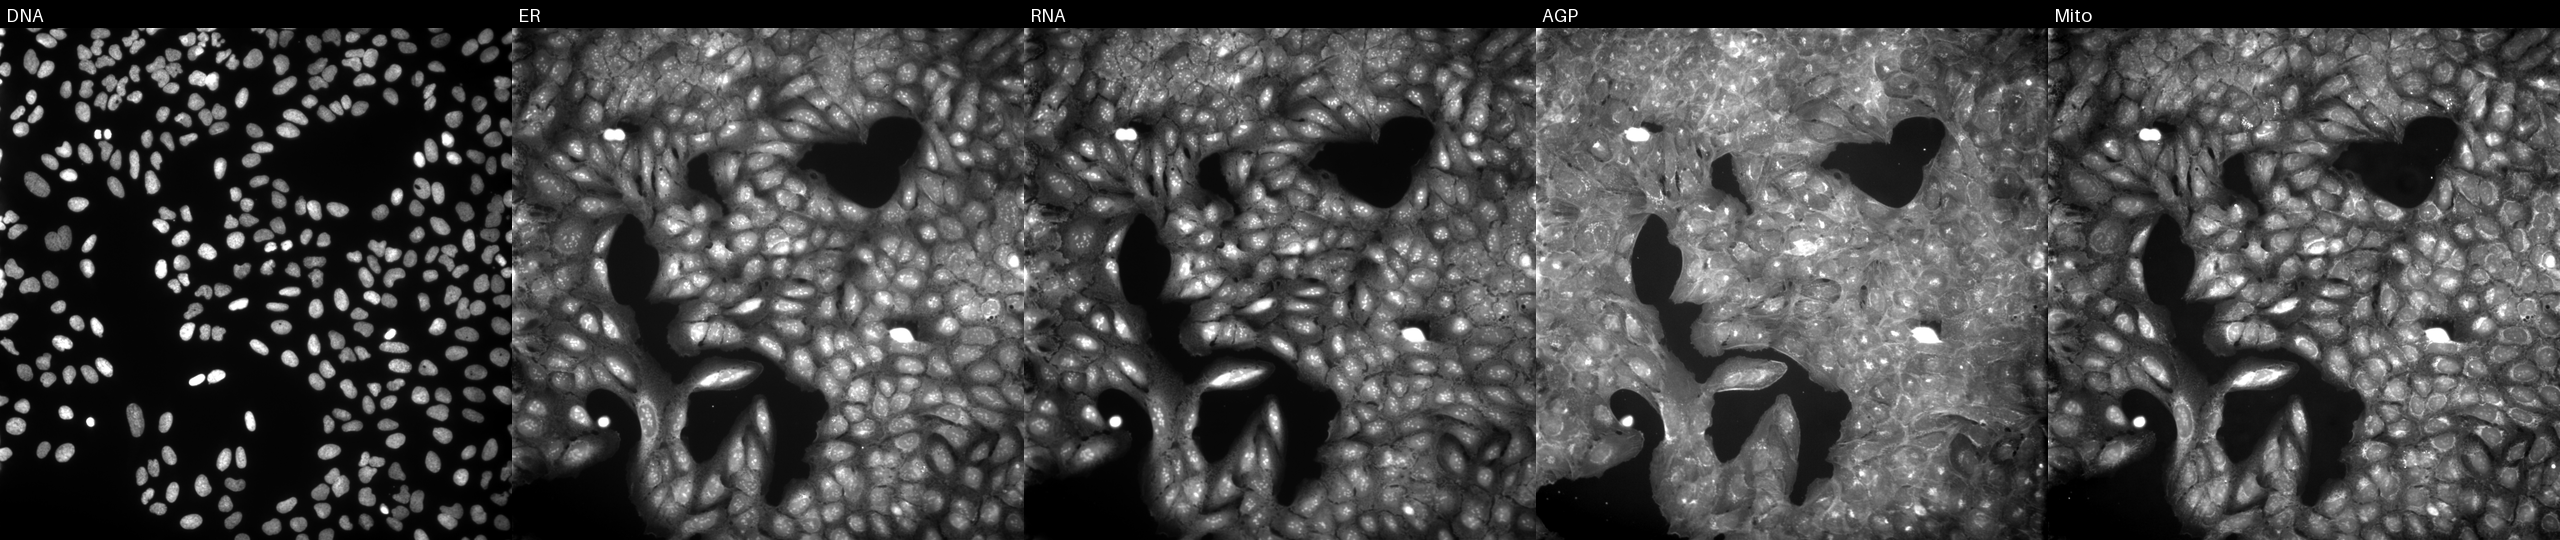
High-content fluorescence microscopy (Cell Painting). Cell line: U2OS. Perturbation: exposed to a small-molecule compound (JUMP id JCP2022_025872). From left to right: Hoechst 33342, concanavalin A, SYTO 14, phalloidin and WGA, MitoTracker.